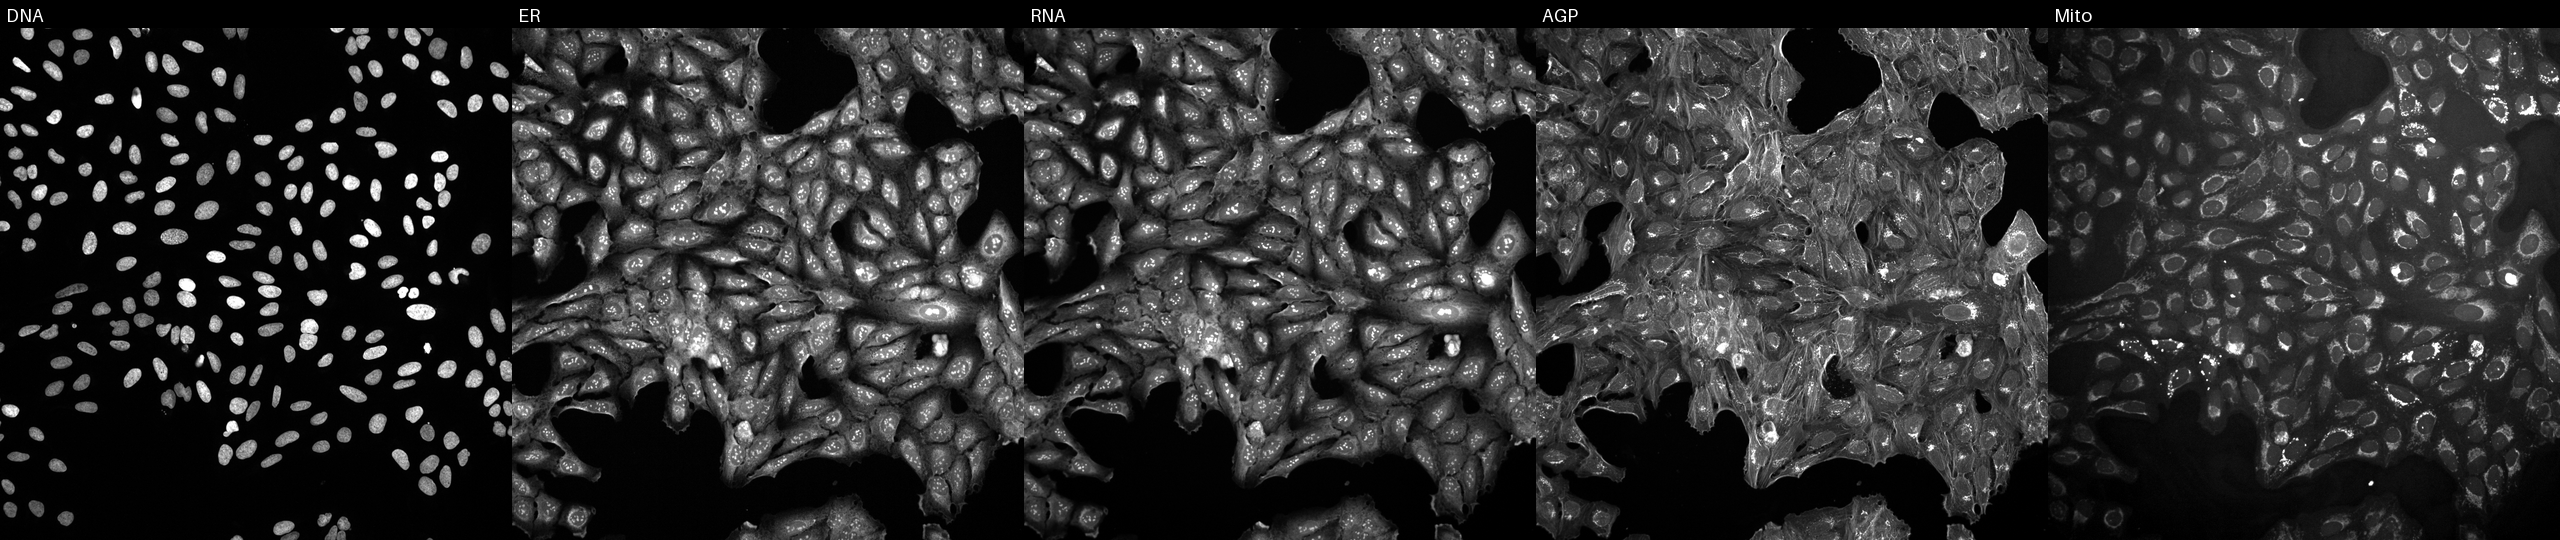
High-content fluorescence microscopy (Cell Painting). Cell line: U2OS. Perturbation: exposed to a small-molecule compound. The five panels, left to right, show DNA (nuclei); ER (endoplasmic reticulum); RNA (nucleoli and cytoplasmic RNA); AGP (actin cytoskeleton, Golgi, and plasma membrane); Mito (mitochondria).